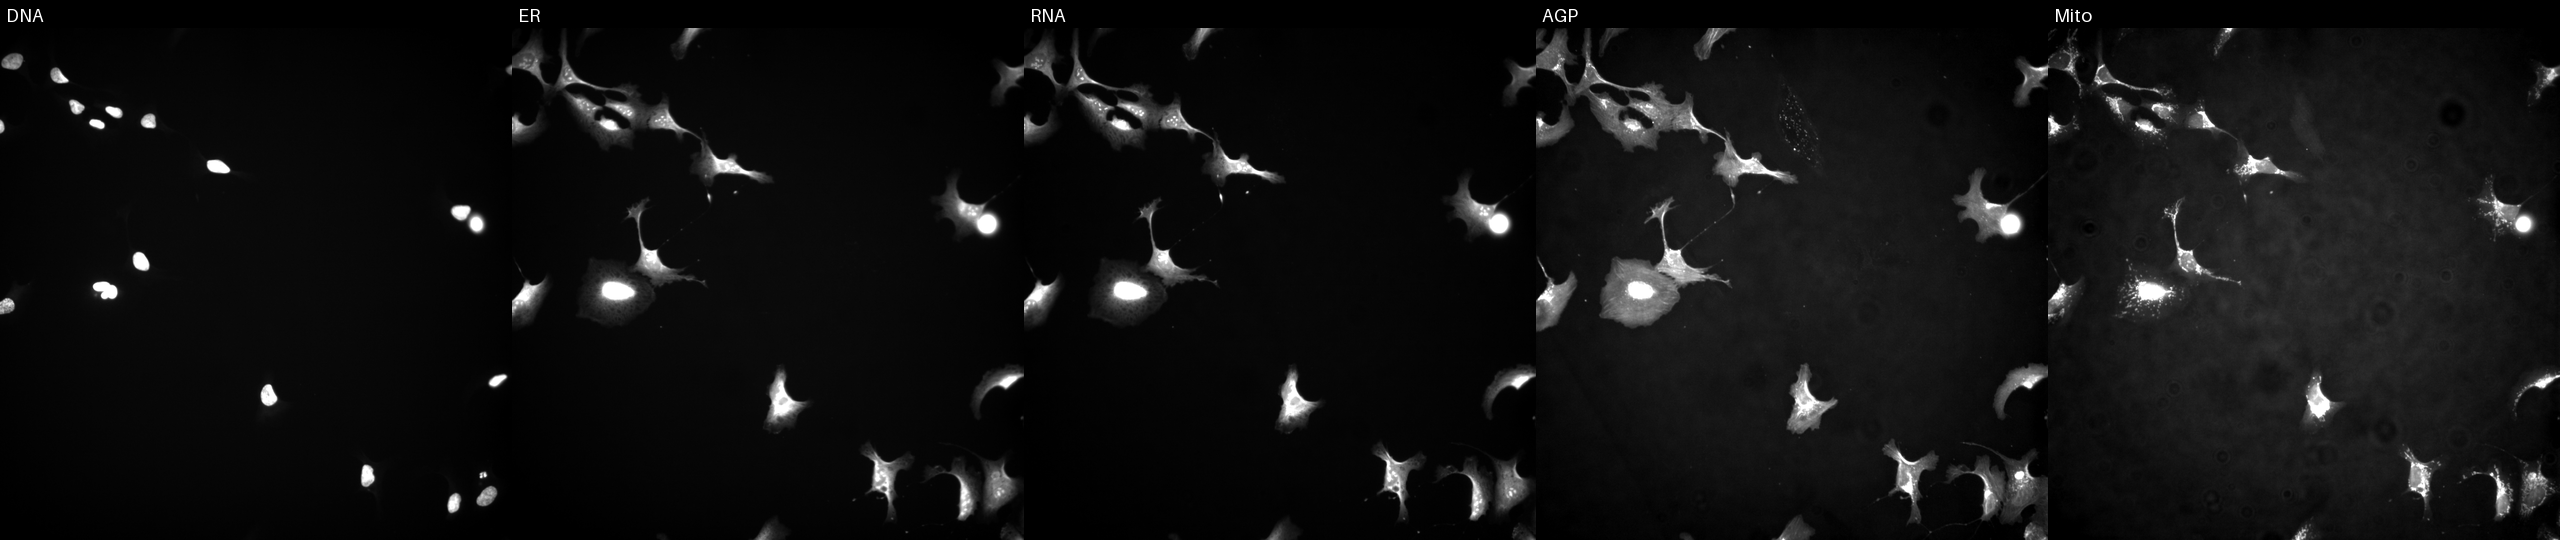
This image strip shows the five Cell Painting channels for a single field of U2OS cells untreated (empty-well control) (JUMP id JCP2022_999999). Panels show, left to right, DNA, ER, RNA, AGP, and Mito.